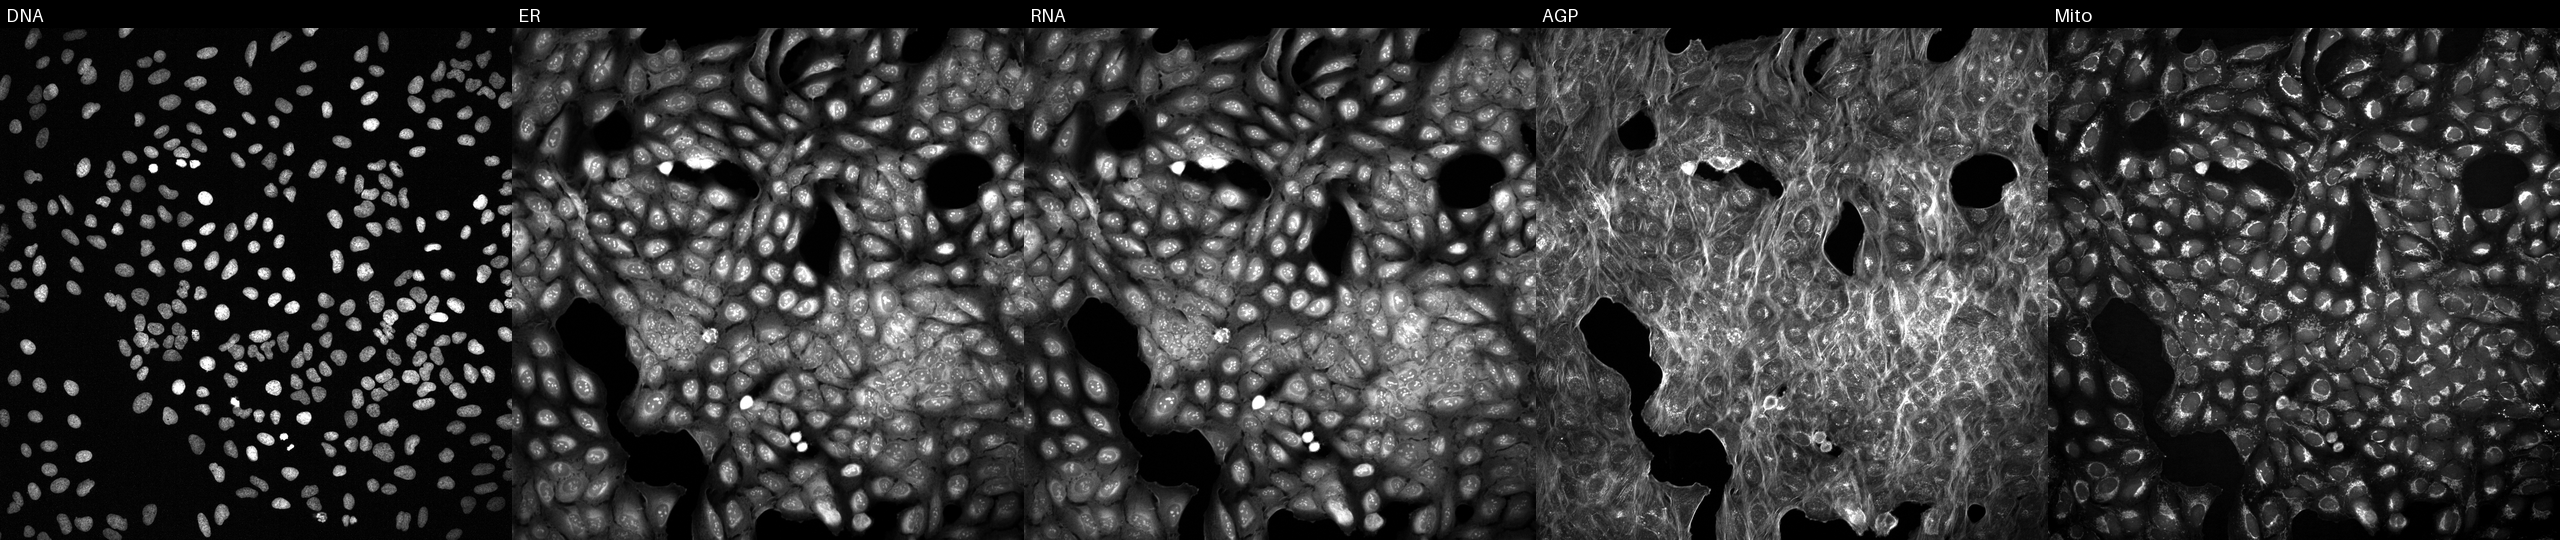
Five-channel Cell Painting image of U2OS cells with an unidentified perturbation (not annotated in JUMP metadata). The five panels, left to right, show DNA, ER, RNA, AGP, and Mito.